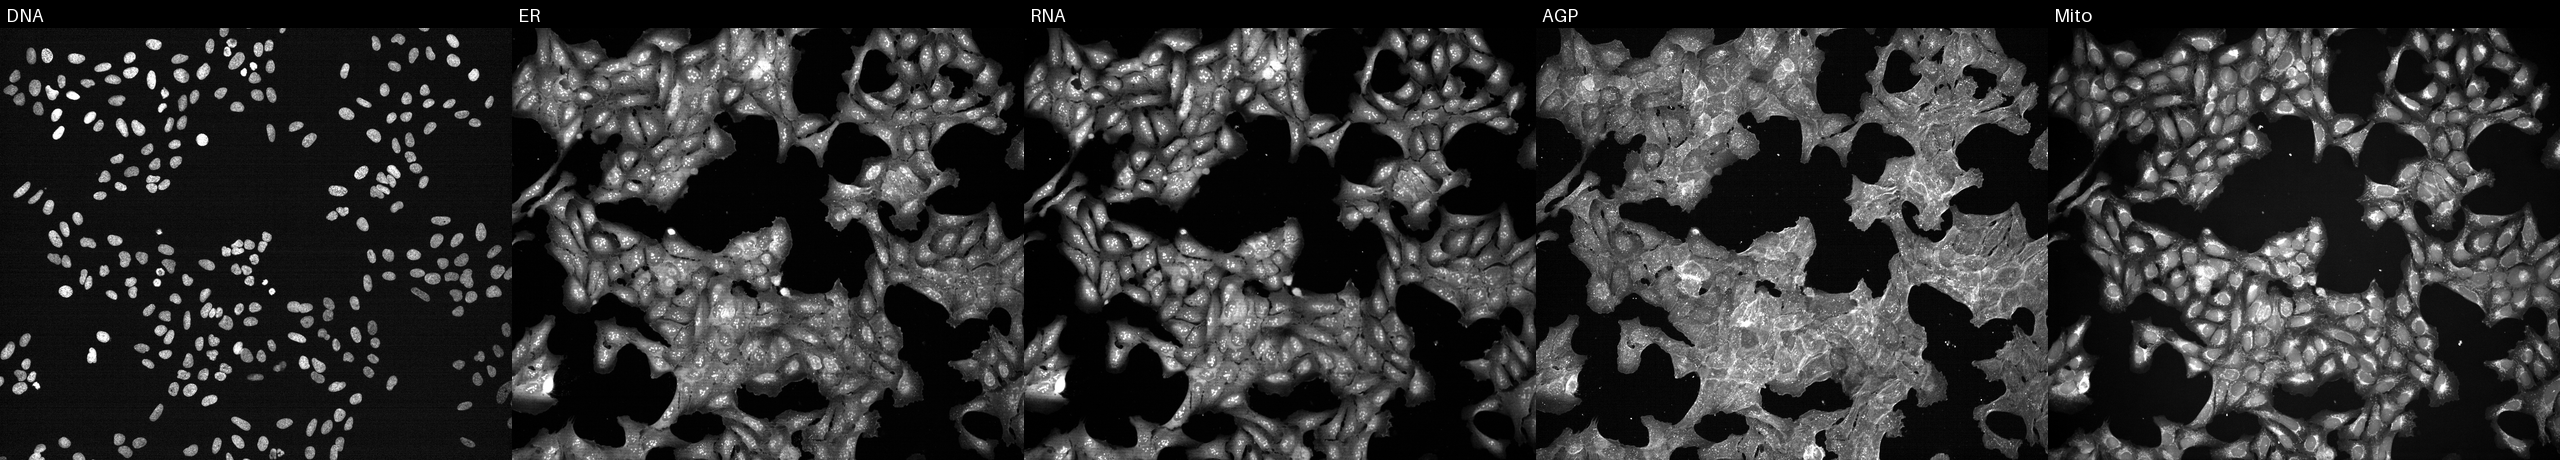
This image strip shows the five Cell Painting channels for a single field of U2OS cells treated with a small-molecule compound. Channels (left→right): DNA, ER, RNA, AGP, and Mito.